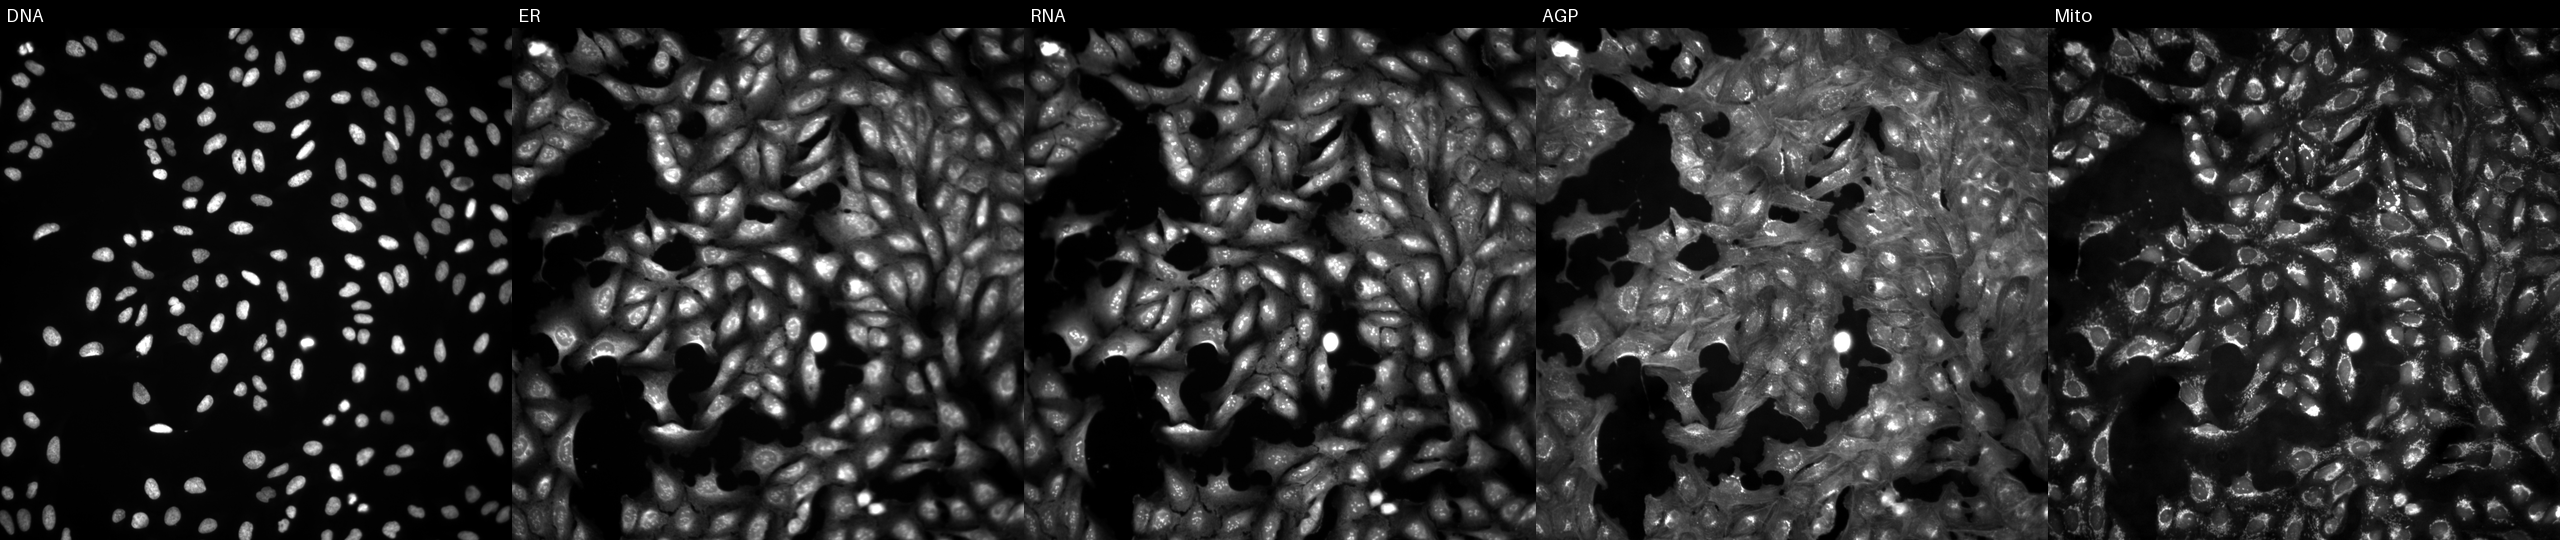
JUMP Cell Painting — ORF plate. U2OS cells untreated (empty-well control) (JUMP id JCP2022_999999). Channels (left→right): Hoechst 33342, concanavalin A, SYTO 14, phalloidin and WGA, MitoTracker.